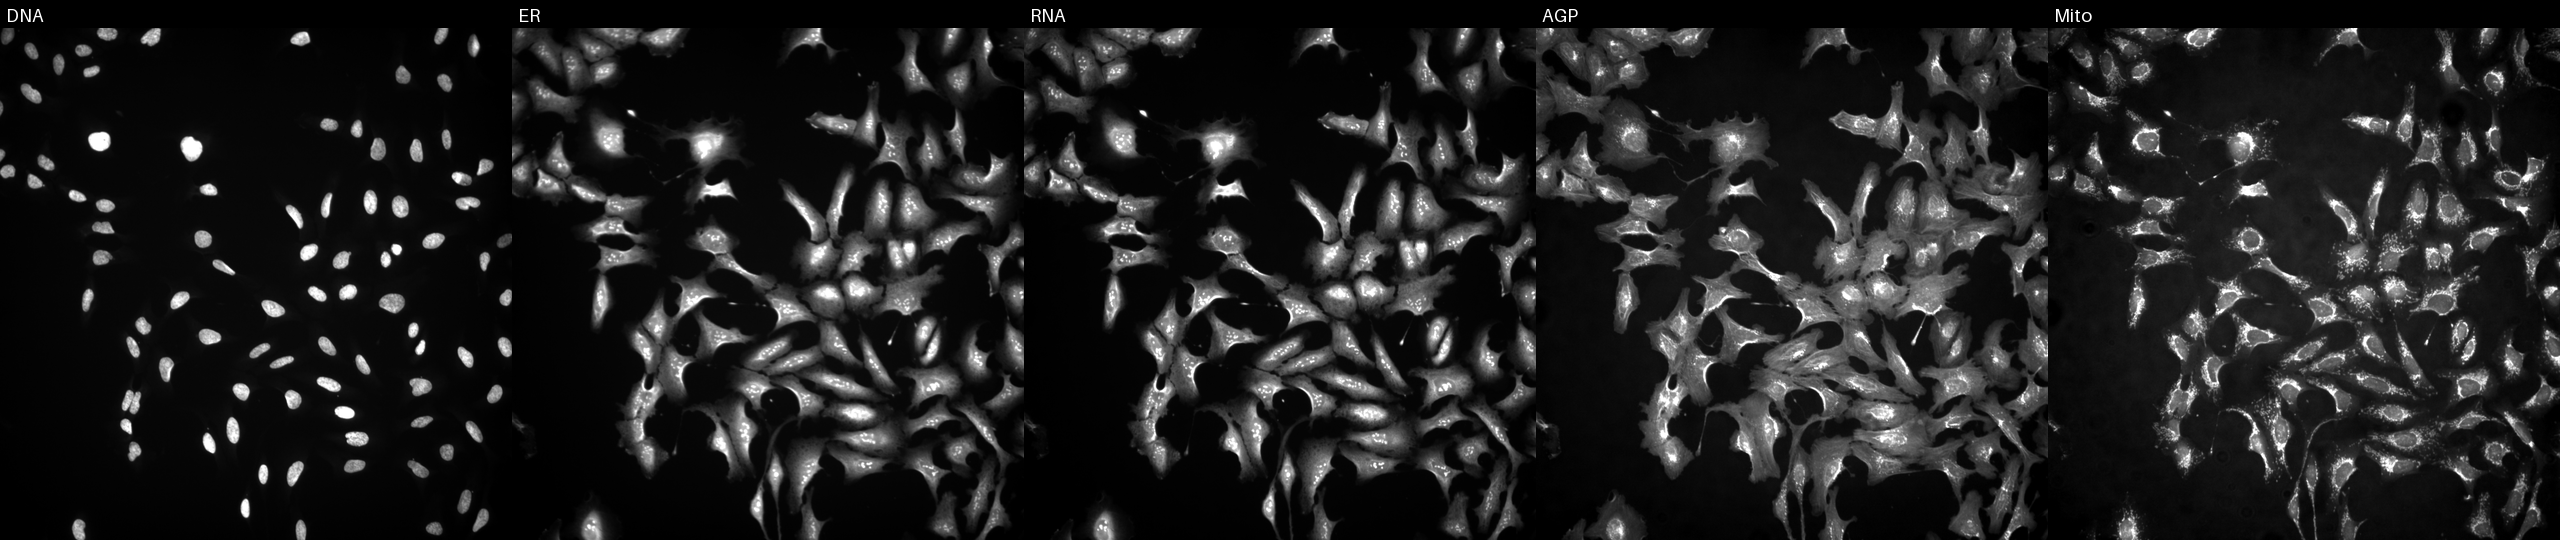
High-content fluorescence microscopy (Cell Painting). Cell line: U2OS. Perturbation: overexpressing ZNF599 via ORF transduction (JUMP id JCP2022_912347). From left to right: DNA (nuclei); ER (endoplasmic reticulum); RNA (nucleoli and cytoplasmic RNA); AGP (actin cytoskeleton, Golgi, and plasma membrane); Mito (mitochondria).